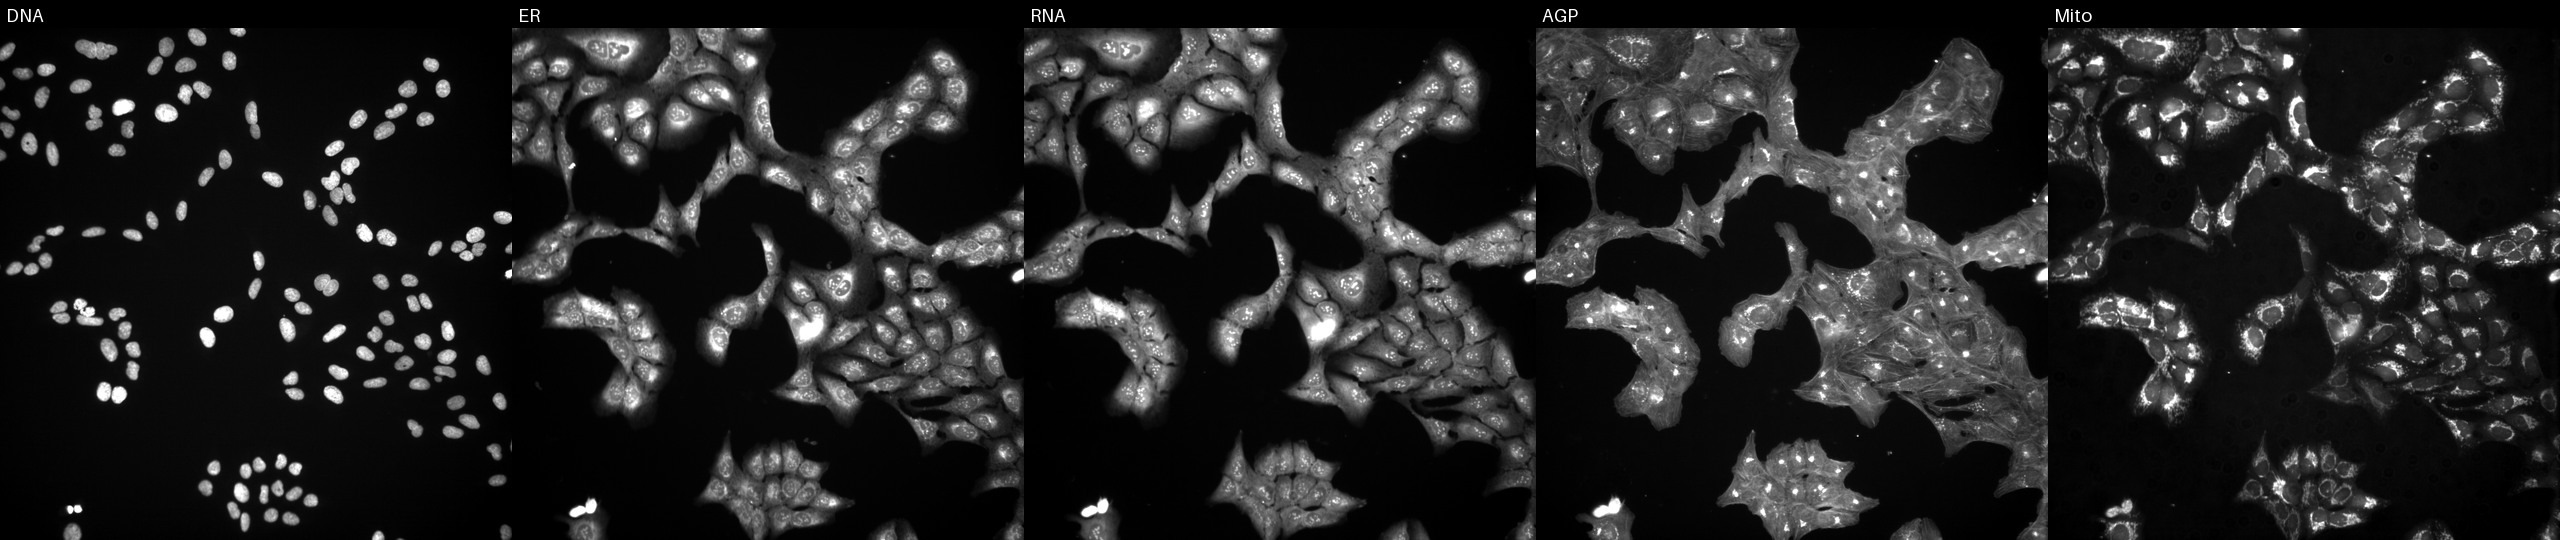
Channels (left→right): Hoechst 33342, concanavalin A, SYTO 14, phalloidin and WGA, MitoTracker. U2OS osteosarcoma cells perturbed with a small-molecule compound (InChIKey LPGBXHWIQNZEJB-UHFFFAOYSA-N). Cell Painting assay, JUMP-CP dataset.